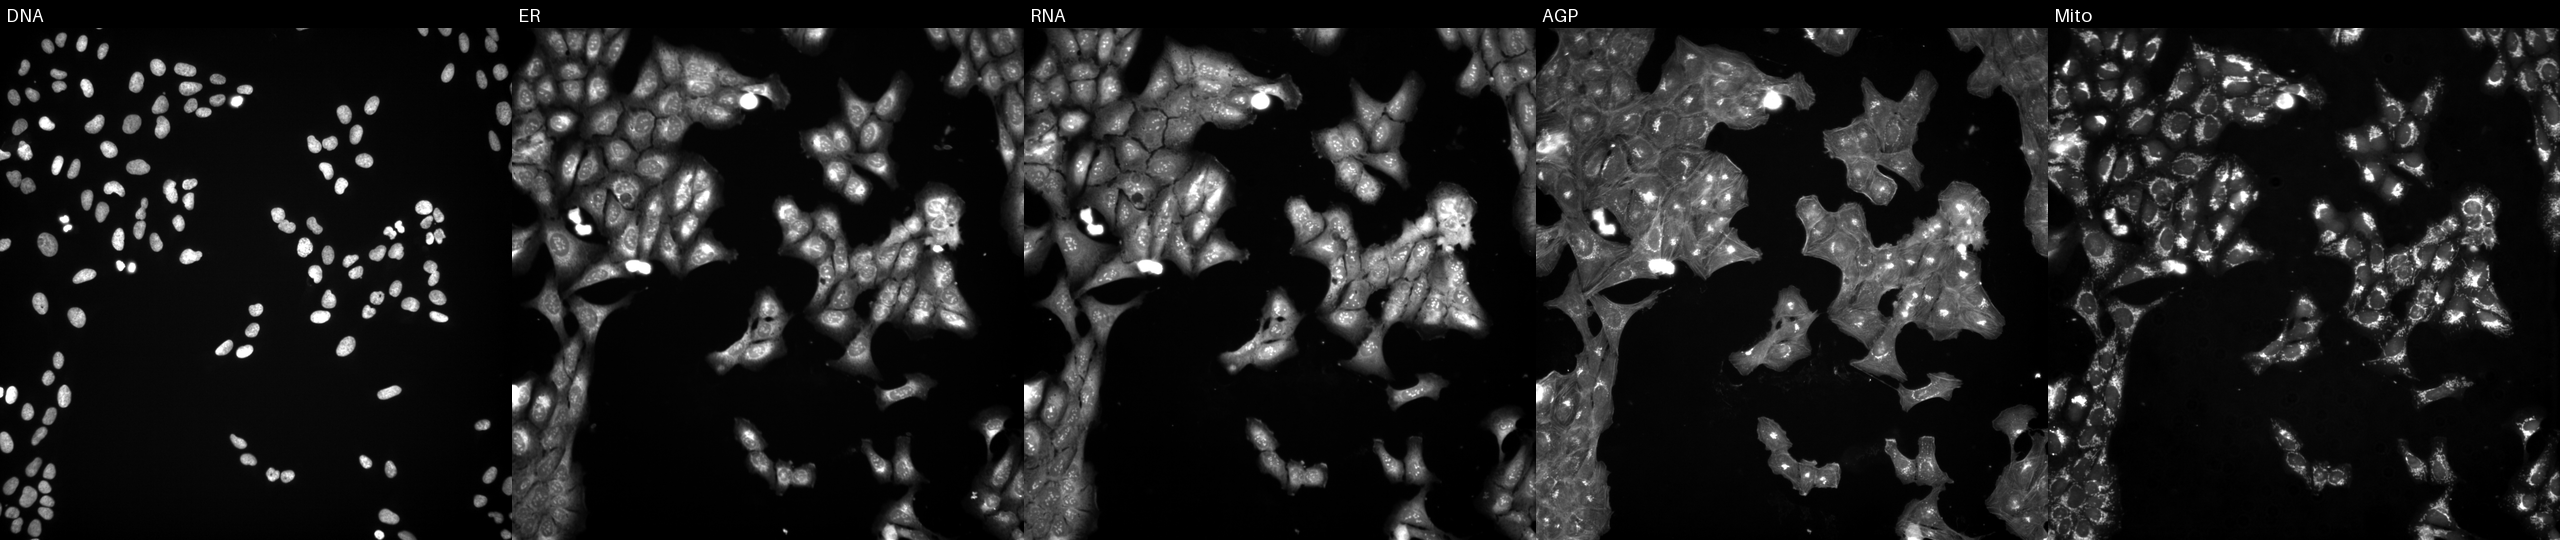
This image strip shows the five Cell Painting channels for a single field of U2OS cells treated with a small-molecule compound (InChIKey ZRNBCGJAHXZZBA-UHFFFAOYSA-N). From left to right: DNA (nuclei); ER (endoplasmic reticulum); RNA (nucleoli and cytoplasmic RNA); AGP (actin cytoskeleton, Golgi, and plasma membrane); Mito (mitochondria).